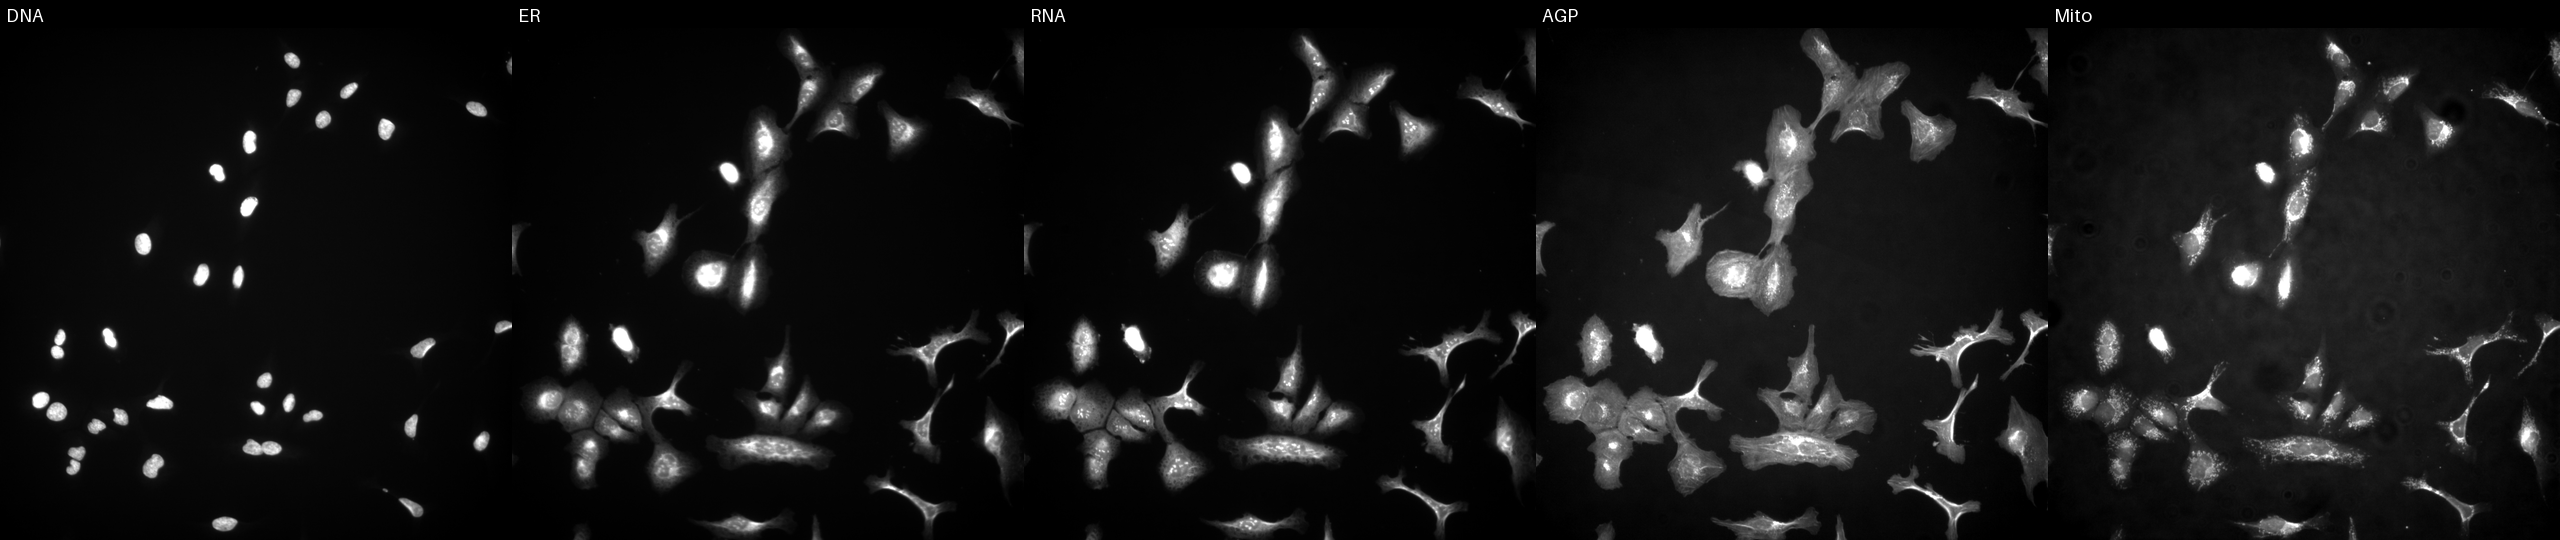
JUMP Cell Painting — ORF plate. U2OS cells transduced with an ORF construct for KIRREL3-AS3 (JUMP id JCP2022_912577). Panels show, left to right, DNA (nuclei); ER (endoplasmic reticulum); RNA (nucleoli and cytoplasmic RNA); AGP (actin cytoskeleton, Golgi, and plasma membrane); Mito (mitochondria).